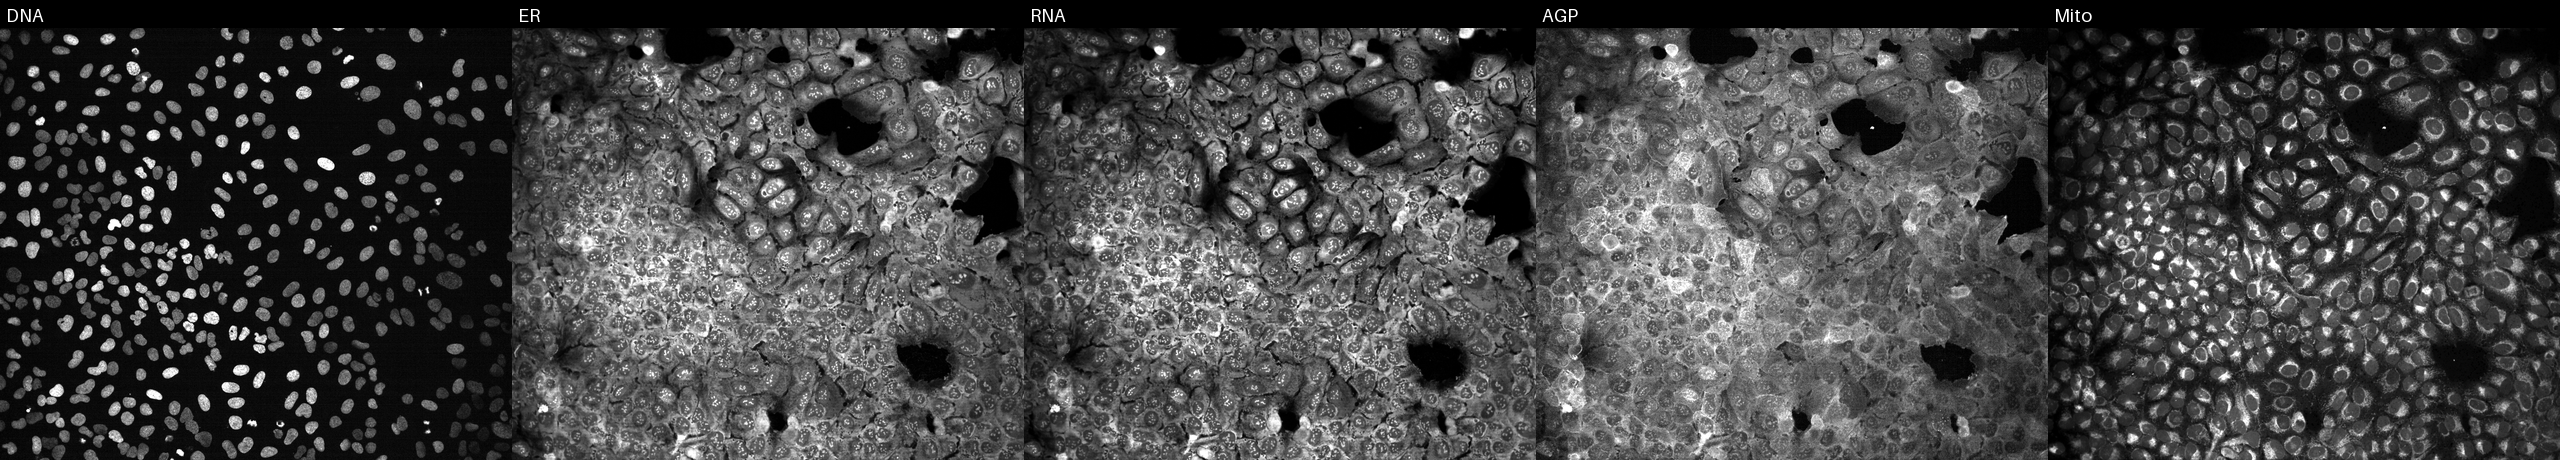
High-content fluorescence microscopy (Cell Painting). Cell line: U2OS. Perturbation: with no CRISPR guide (negative control) (JUMP id JCP2022_800001). From left to right: DNA (nuclei); ER (endoplasmic reticulum); RNA (nucleoli and cytoplasmic RNA); AGP (actin cytoskeleton, Golgi, and plasma membrane); Mito (mitochondria).